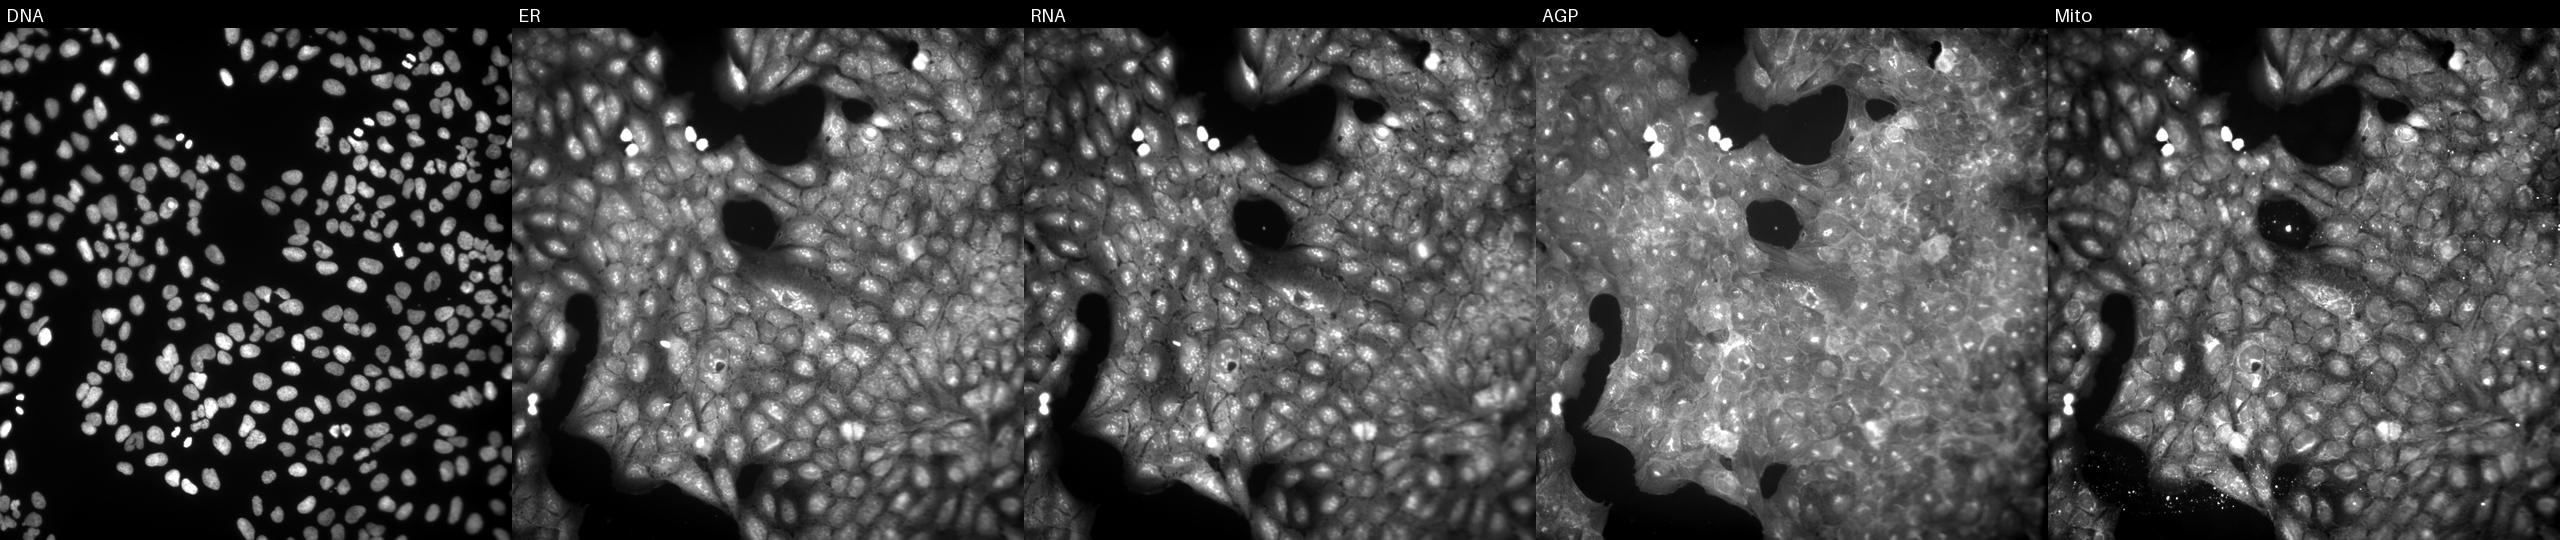
U2OS cells, Cell Painting assay, perturbed with a small-molecule compound (JUMP id JCP2022_012822). The five panels, left to right, show DNA (nuclei); ER (endoplasmic reticulum); RNA (nucleoli and cytoplasmic RNA); AGP (actin cytoskeleton, Golgi, and plasma membrane); Mito (mitochondria). Each panel is percentile-stretched 16-bit fluorescence.